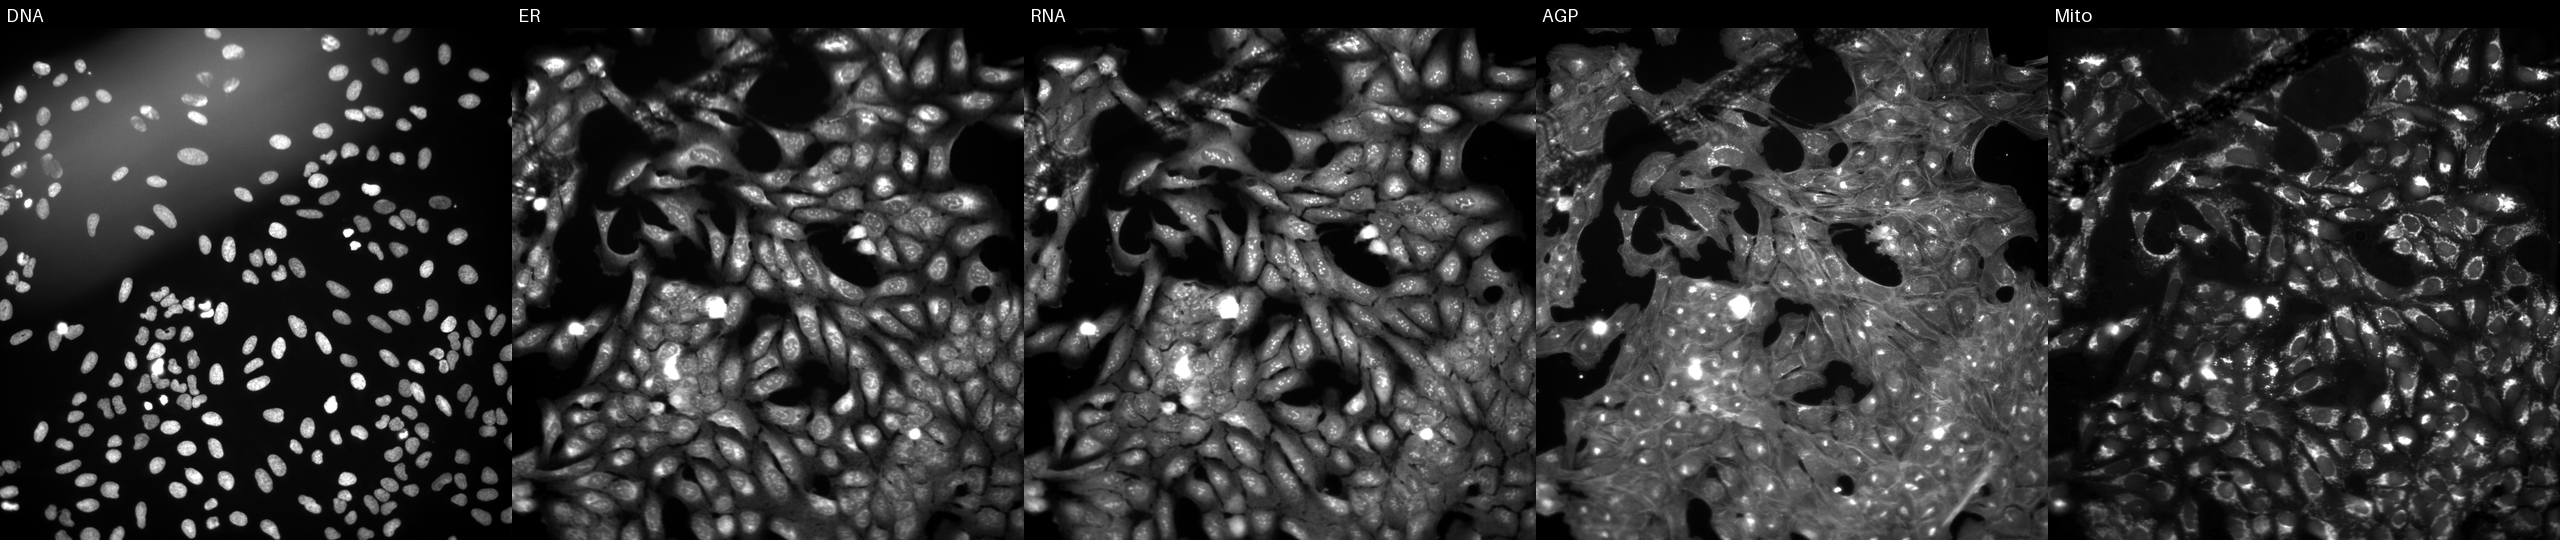
This image strip shows the five Cell Painting channels for a single field of U2OS cells exposed to a small-molecule compound (InChIKey RGOYZLFWPWJHLQ-UHFFFAOYSA-N). The five panels, left to right, show DNA, ER, RNA, AGP, and Mito.